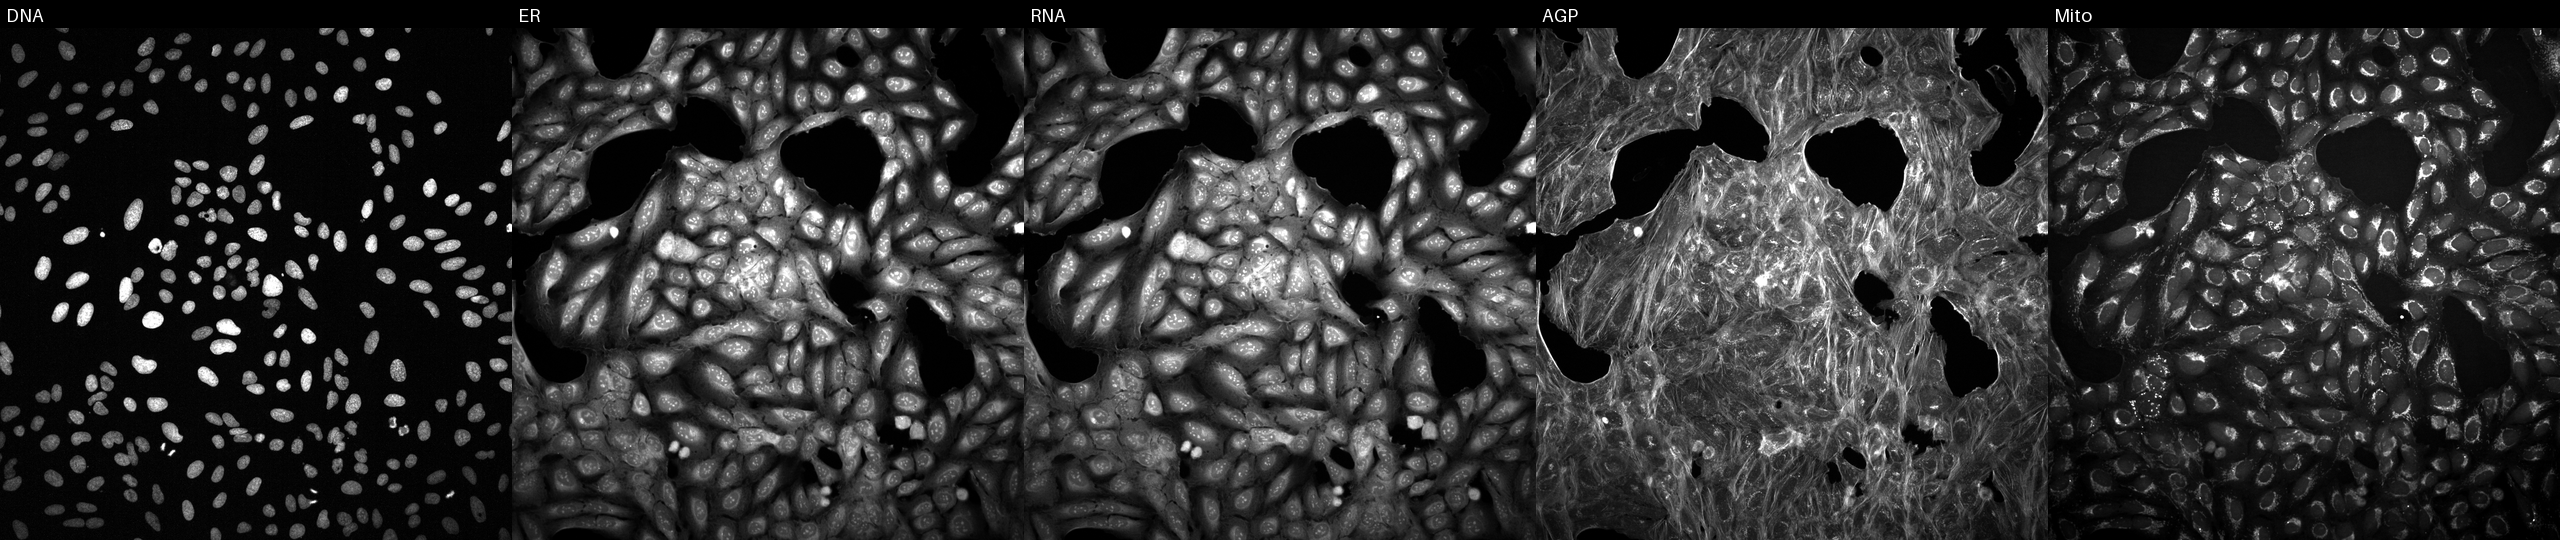
This image strip shows the five Cell Painting channels for a single field of U2OS cells perturbed with a small-molecule compound (InChIKey OOFQHRCDCIKPPZ-UHFFFAOYSA-N). The five panels, left to right, show DNA, ER, RNA, AGP, and Mito.